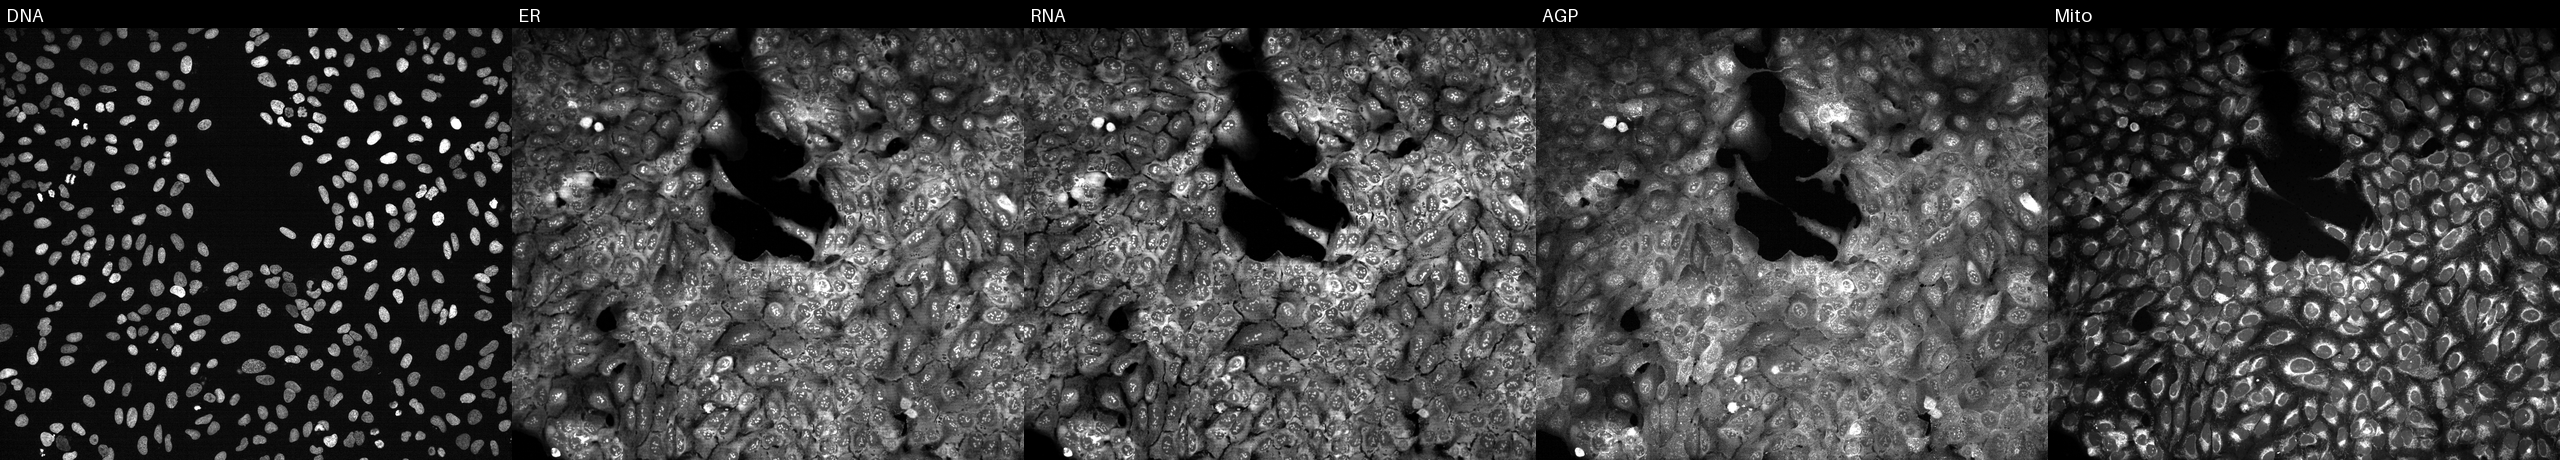
High-content fluorescence microscopy (Cell Painting). Cell line: U2OS. Perturbation: CRISPR-edited to disrupt CHST11 (JUMP id JCP2022_801328). The five panels, left to right, show DNA (nuclei); ER (endoplasmic reticulum); RNA (nucleoli and cytoplasmic RNA); AGP (actin cytoskeleton, Golgi, and plasma membrane); Mito (mitochondria). Source 13, plate CP-CC9-R4-03, well N09.